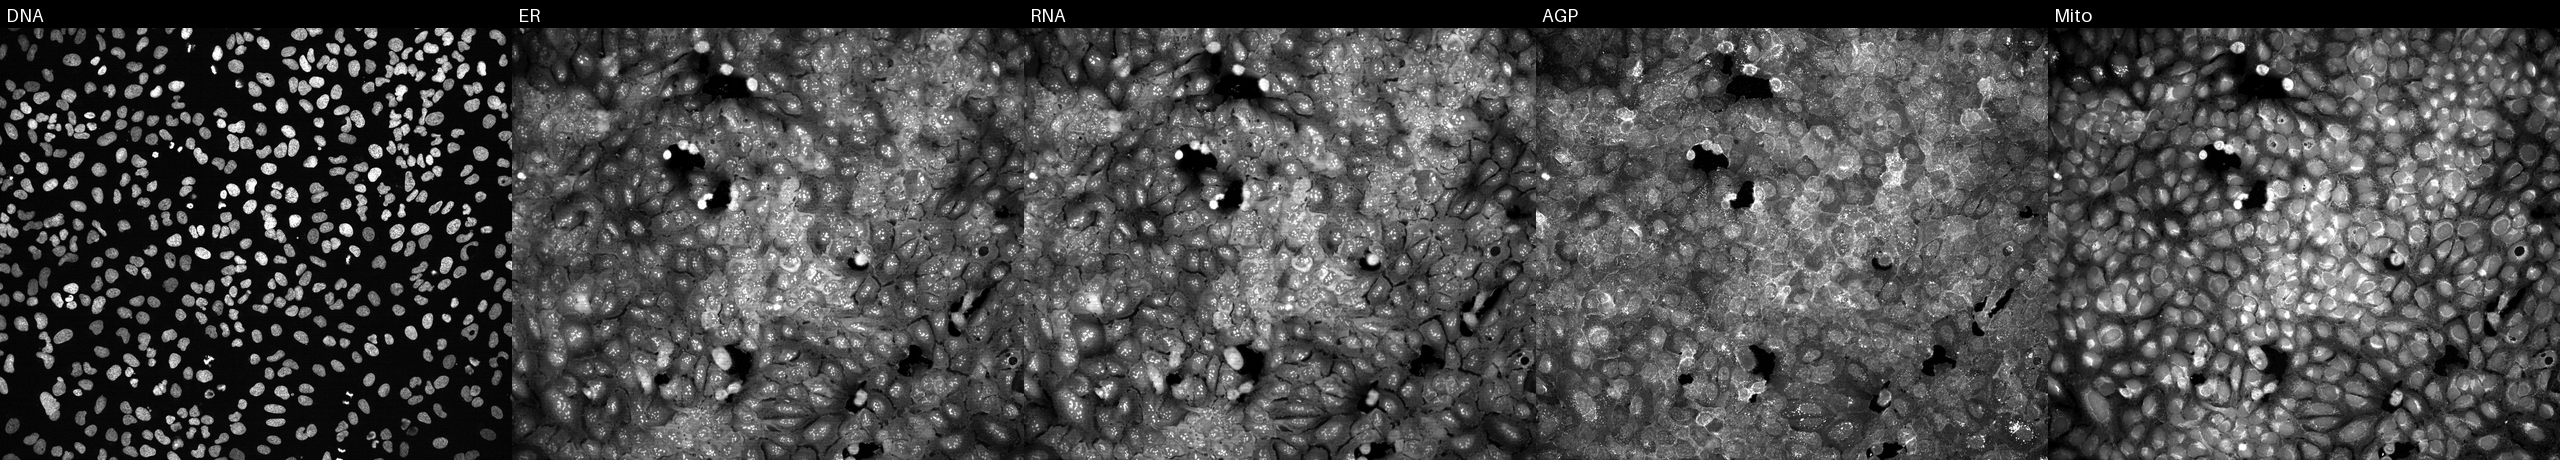
This image strip shows the five Cell Painting channels for a single field of U2OS cells with ST6GALNAC4 knocked out by CRISPR. The five panels, left to right, show DNA, ER, RNA, AGP, and Mito.